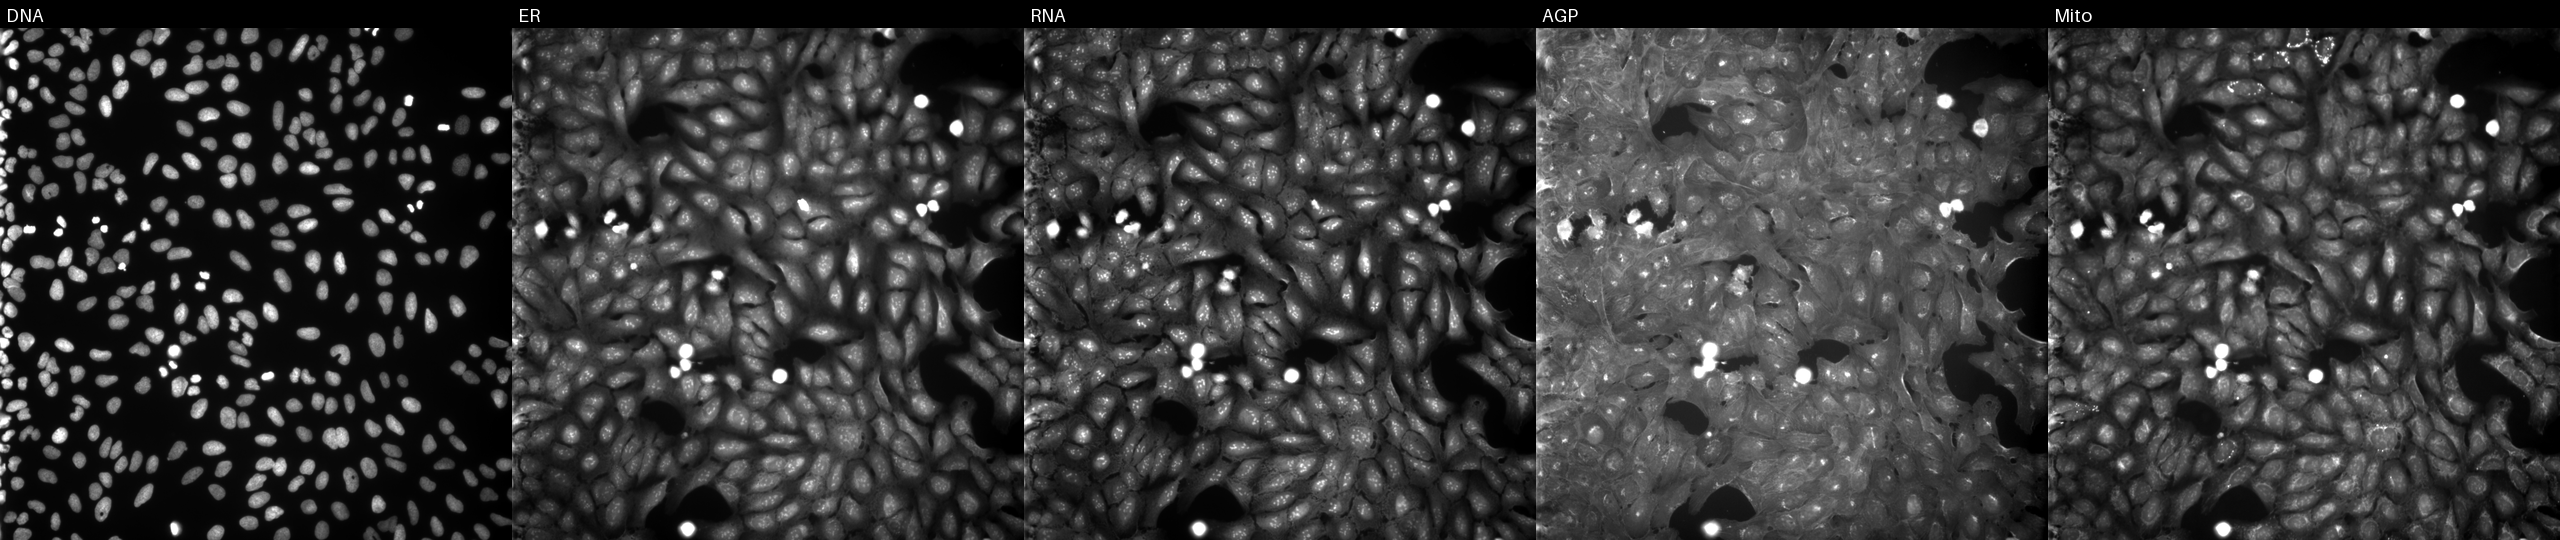
From left to right: Hoechst 33342, concanavalin A, SYTO 14, phalloidin and WGA, MitoTracker. U2OS osteosarcoma cells exposed to the positive-control compound TC-S-7004. Cell Painting assay, JUMP-CP dataset.